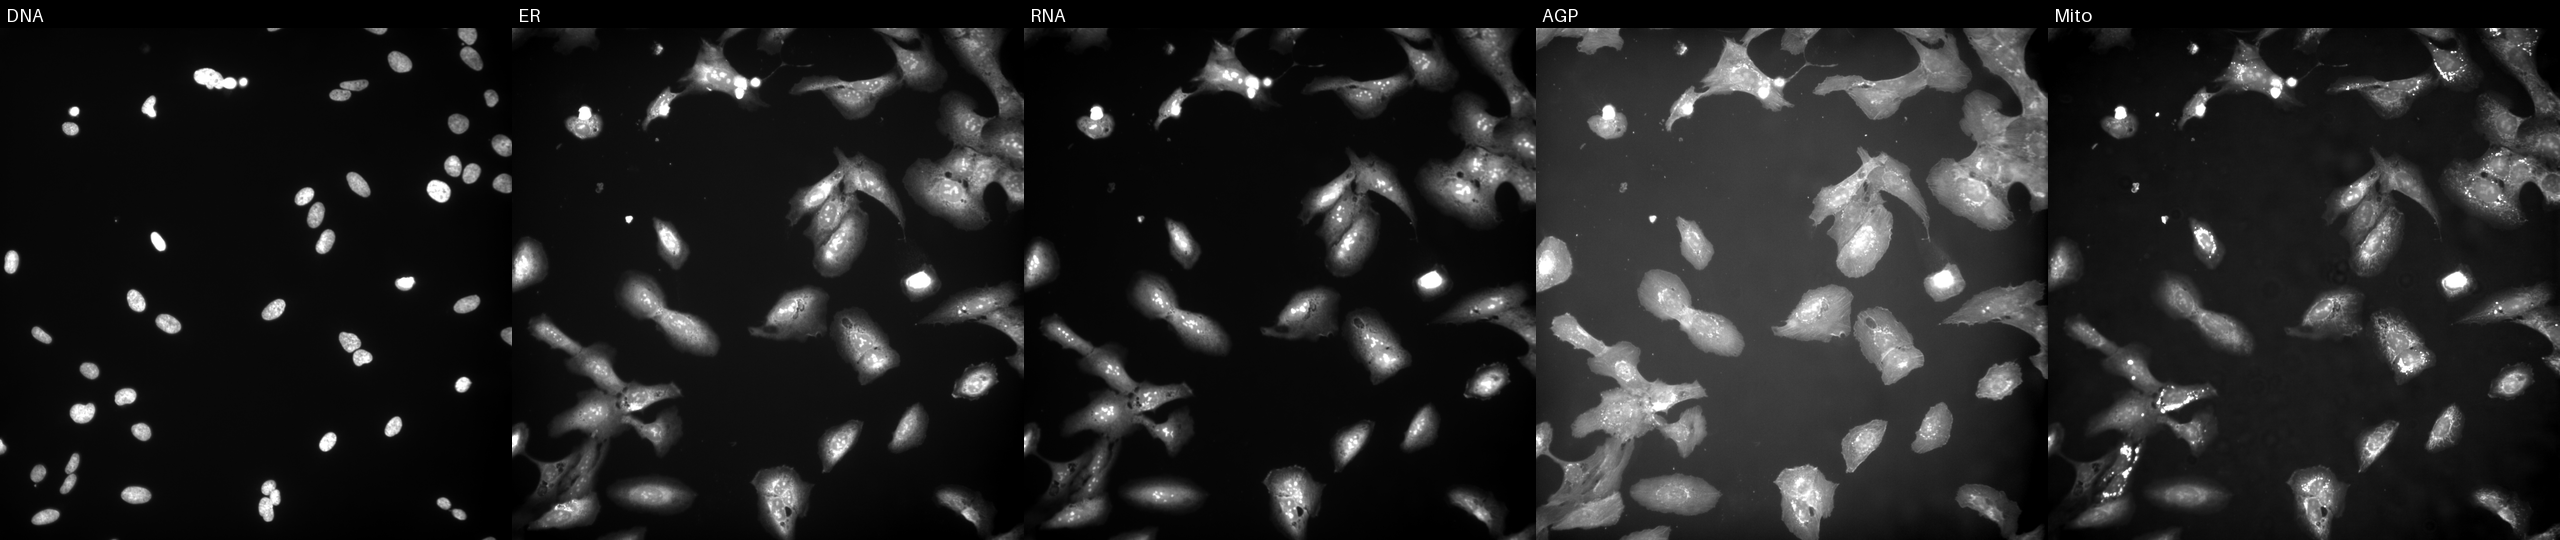
From left to right: Hoechst 33342, concanavalin A, SYTO 14, phalloidin and WGA, MitoTracker. U2OS osteosarcoma cells exposed to a small-molecule compound (InChIKey IGBRRMNMPOTMDP-UHFFFAOYSA-N) (JUMP id JCP2022_034848). Cell Painting assay, JUMP-CP dataset.